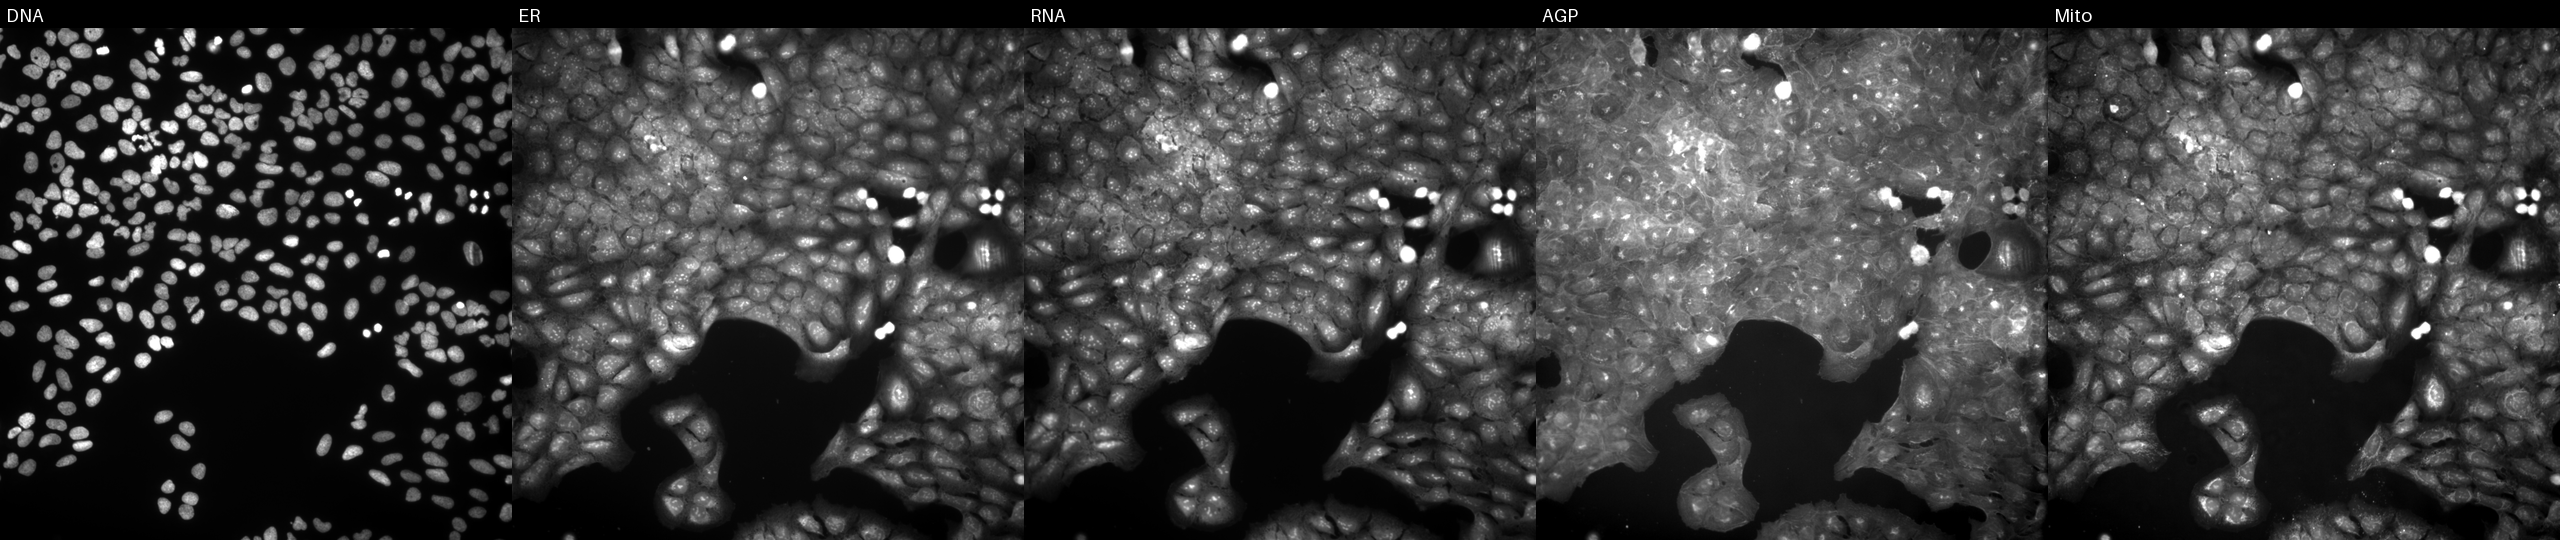
High-content fluorescence microscopy (Cell Painting). Cell line: U2OS. Perturbation: perturbed with a small-molecule compound (InChIKey ANBOODCPHRWWQQ-UHFFFAOYSA-N) (JUMP id JCP2022_002478). The five panels, left to right, show Hoechst 33342, concanavalin A, SYTO 14, phalloidin and WGA, MitoTracker.